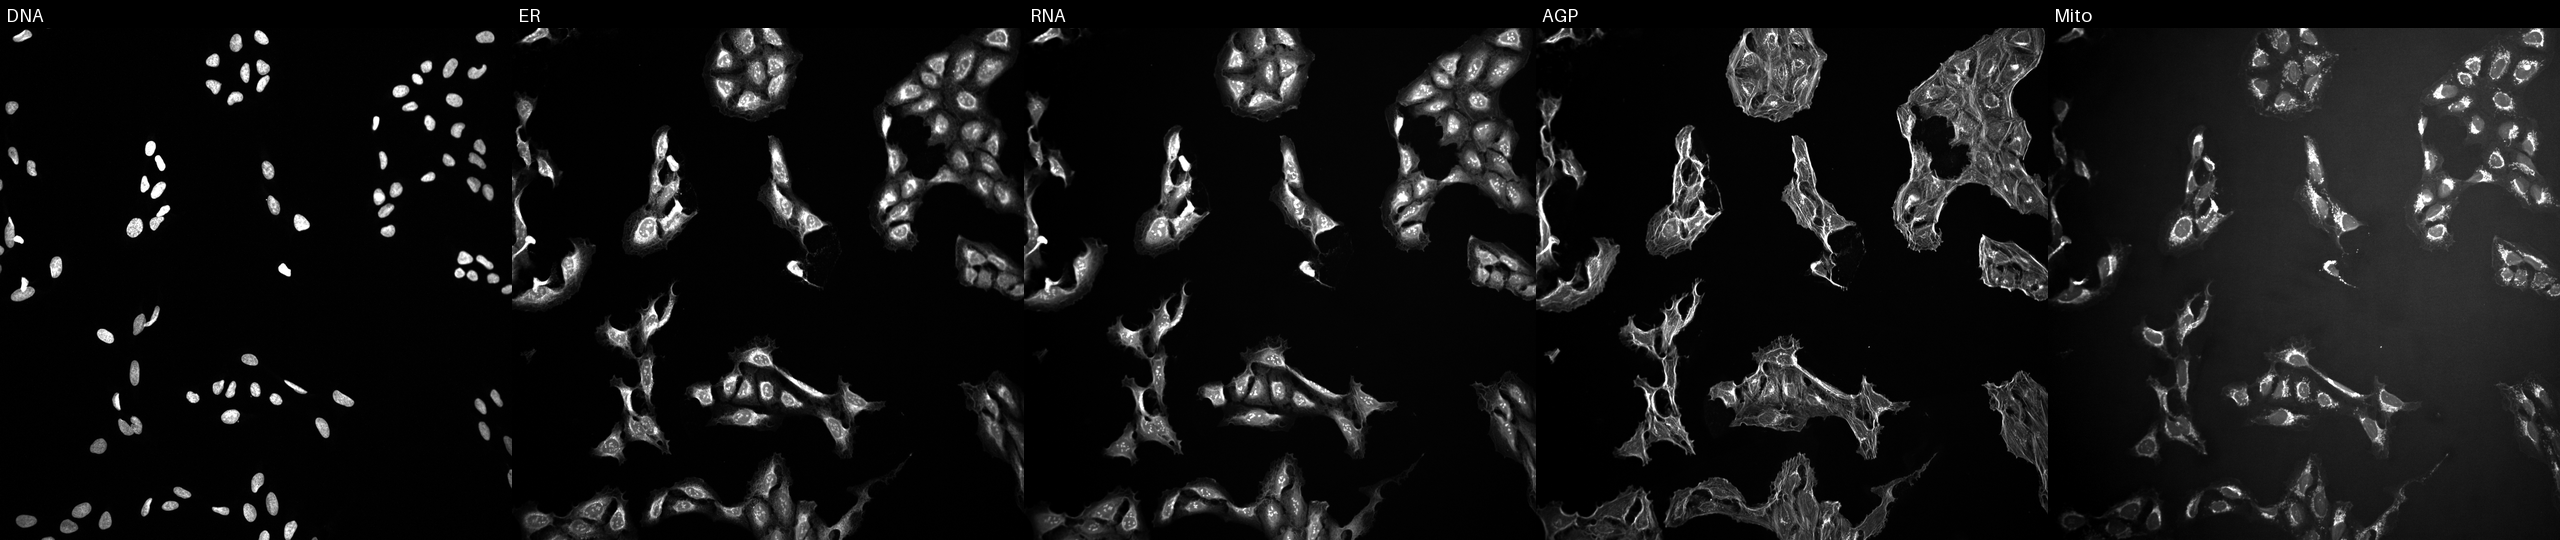
This image strip shows the five Cell Painting channels for a single field of U2OS cells exposed to DMSO alone as a negative control. Channels (left→right): Hoechst 33342, concanavalin A, SYTO 14, phalloidin and WGA, MitoTracker.